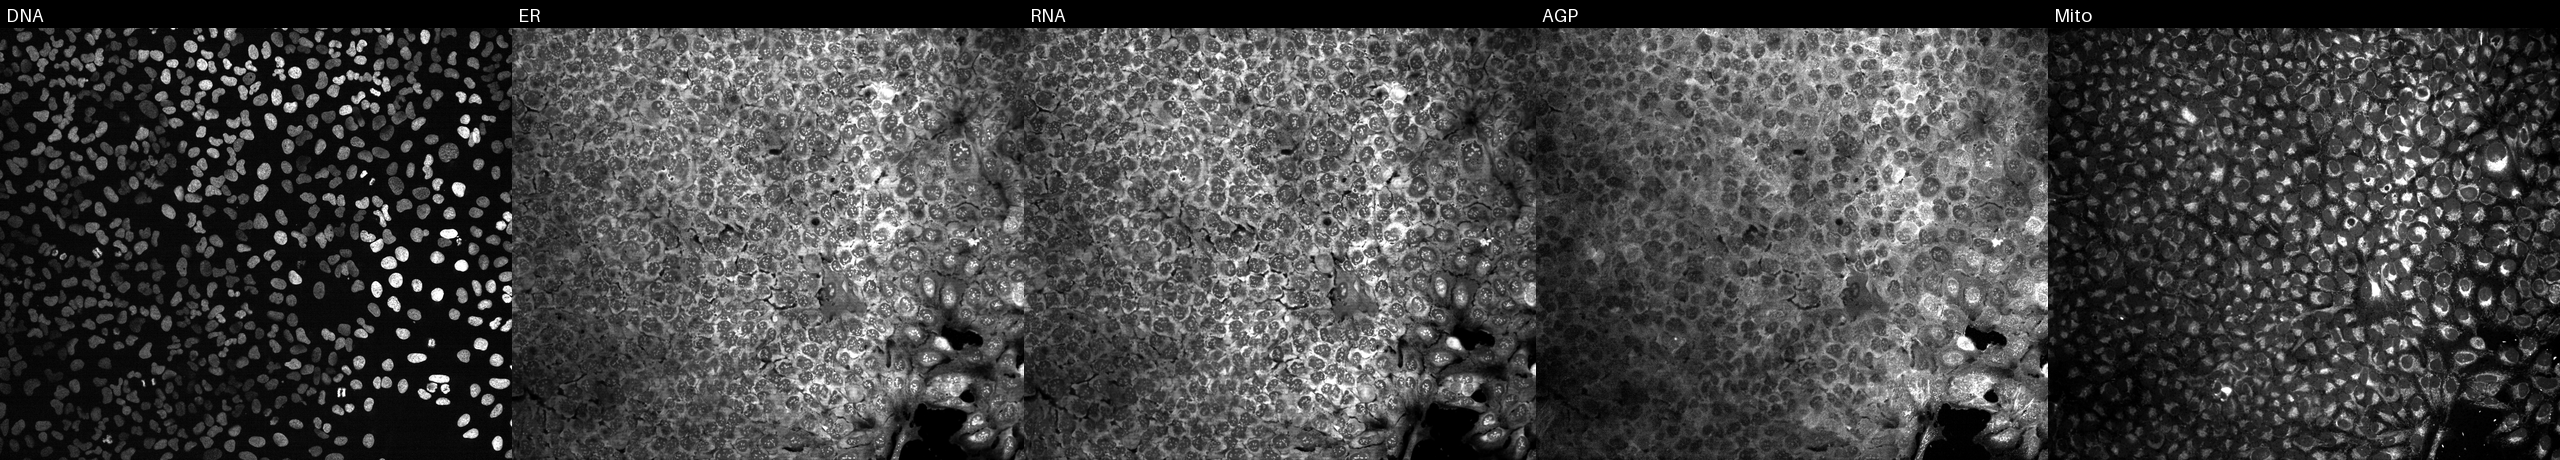
JUMP Cell Painting — CRISPR plate. U2OS cells with no CRISPR guide (negative control) (JUMP id JCP2022_800001). The five panels, left to right, show Hoechst 33342, concanavalin A, SYTO 14, phalloidin and WGA, MitoTracker.